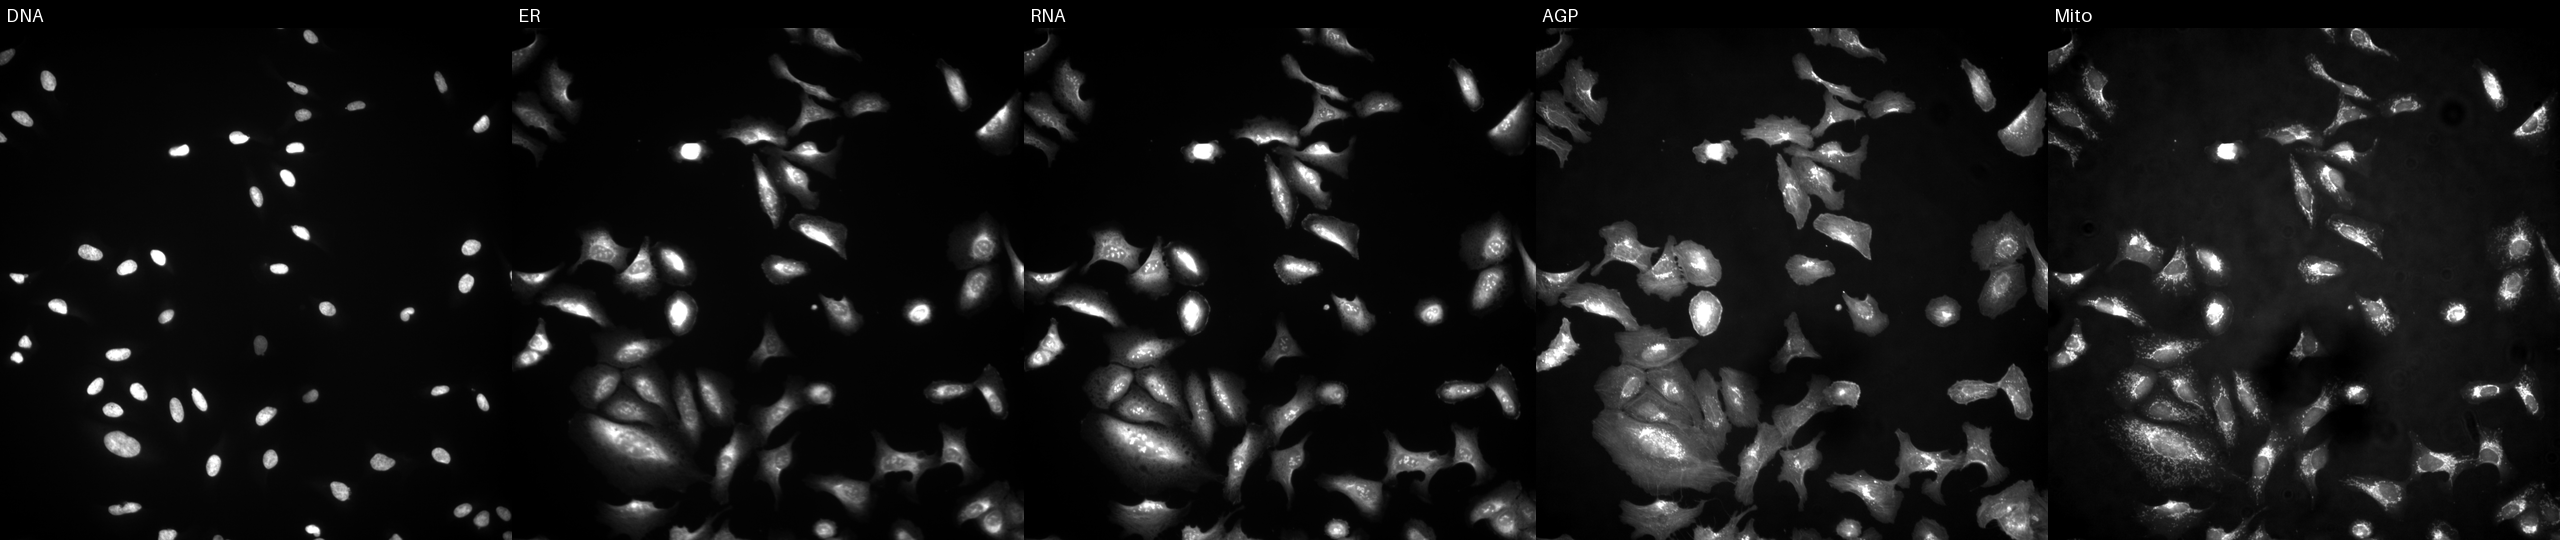
U2OS cells, Cell Painting assay, transduced with an ORF construct for ZP2. The five panels, left to right, show Hoechst 33342, concanavalin A, SYTO 14, phalloidin and WGA, MitoTracker. Each panel is percentile-stretched 16-bit fluorescence.